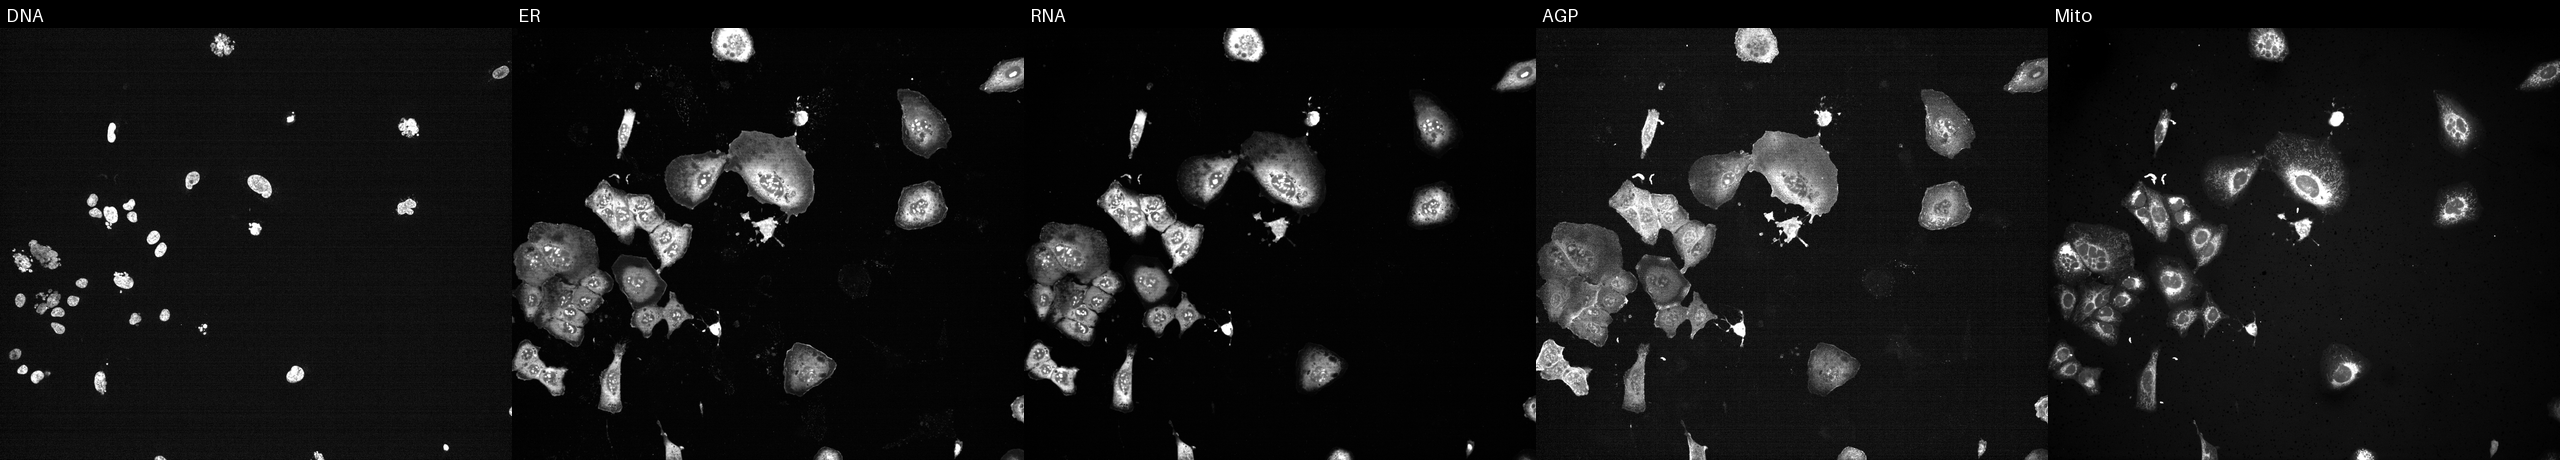
This image strip shows the five Cell Painting channels for a single field of U2OS cells with PLK1 knocked out by CRISPR (positive control). From left to right: DNA (nuclei); ER (endoplasmic reticulum); RNA (nucleoli and cytoplasmic RNA); AGP (actin cytoskeleton, Golgi, and plasma membrane); Mito (mitochondria).